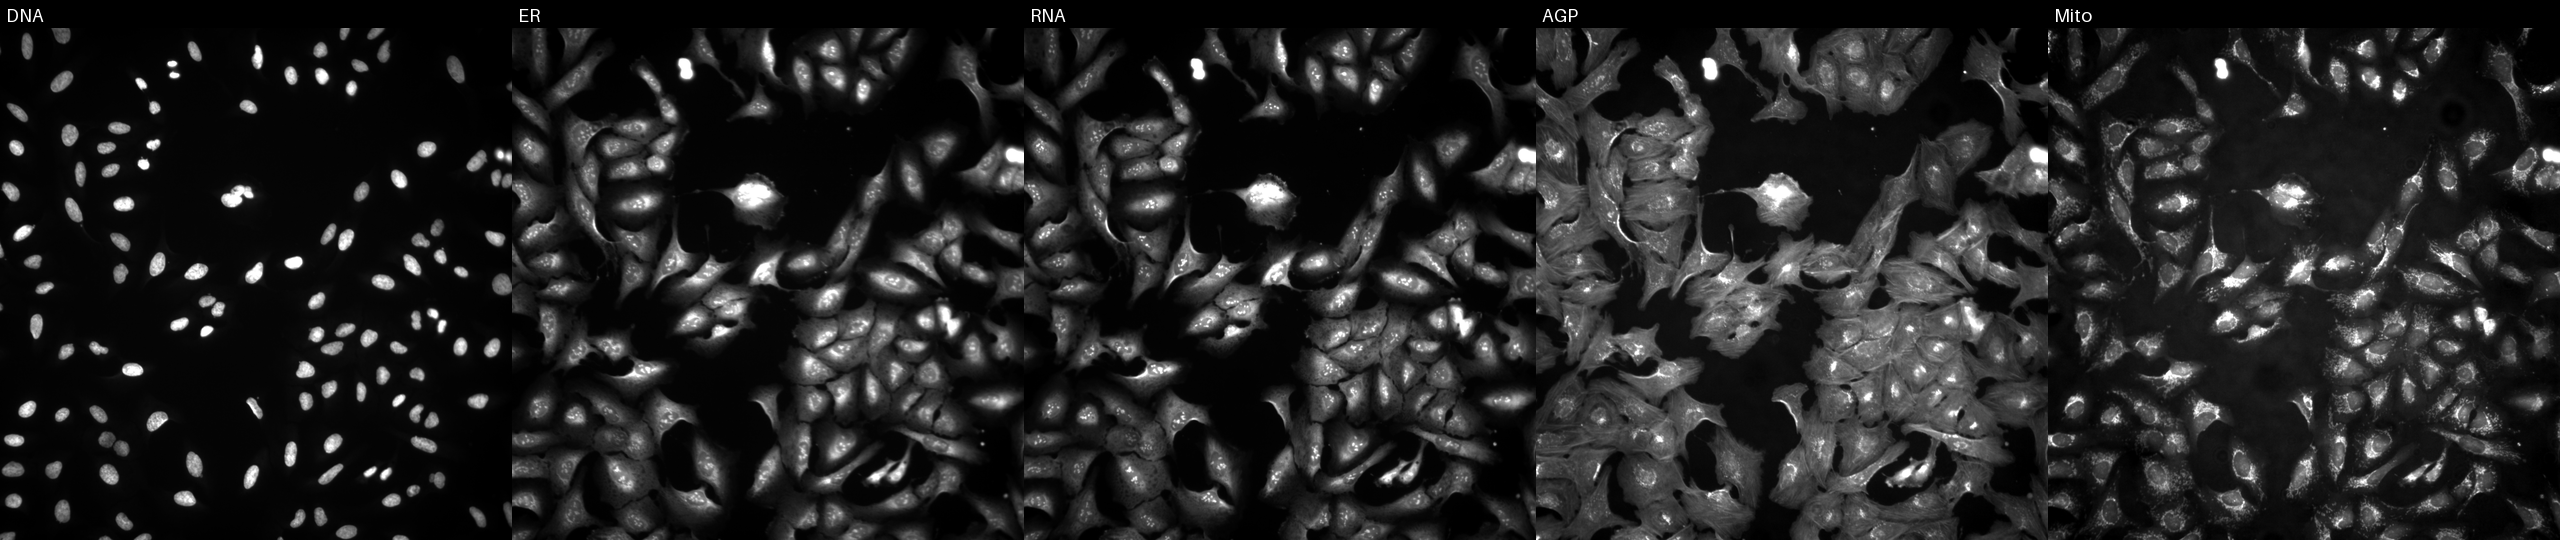
JUMP Cell Painting — ORF plate. U2OS cells with DKFZp566H0824 overexpressed (ORF) (JUMP id JCP2022_911256). Panels show, left to right, Hoechst 33342, concanavalin A, SYTO 14, phalloidin and WGA, MitoTracker.